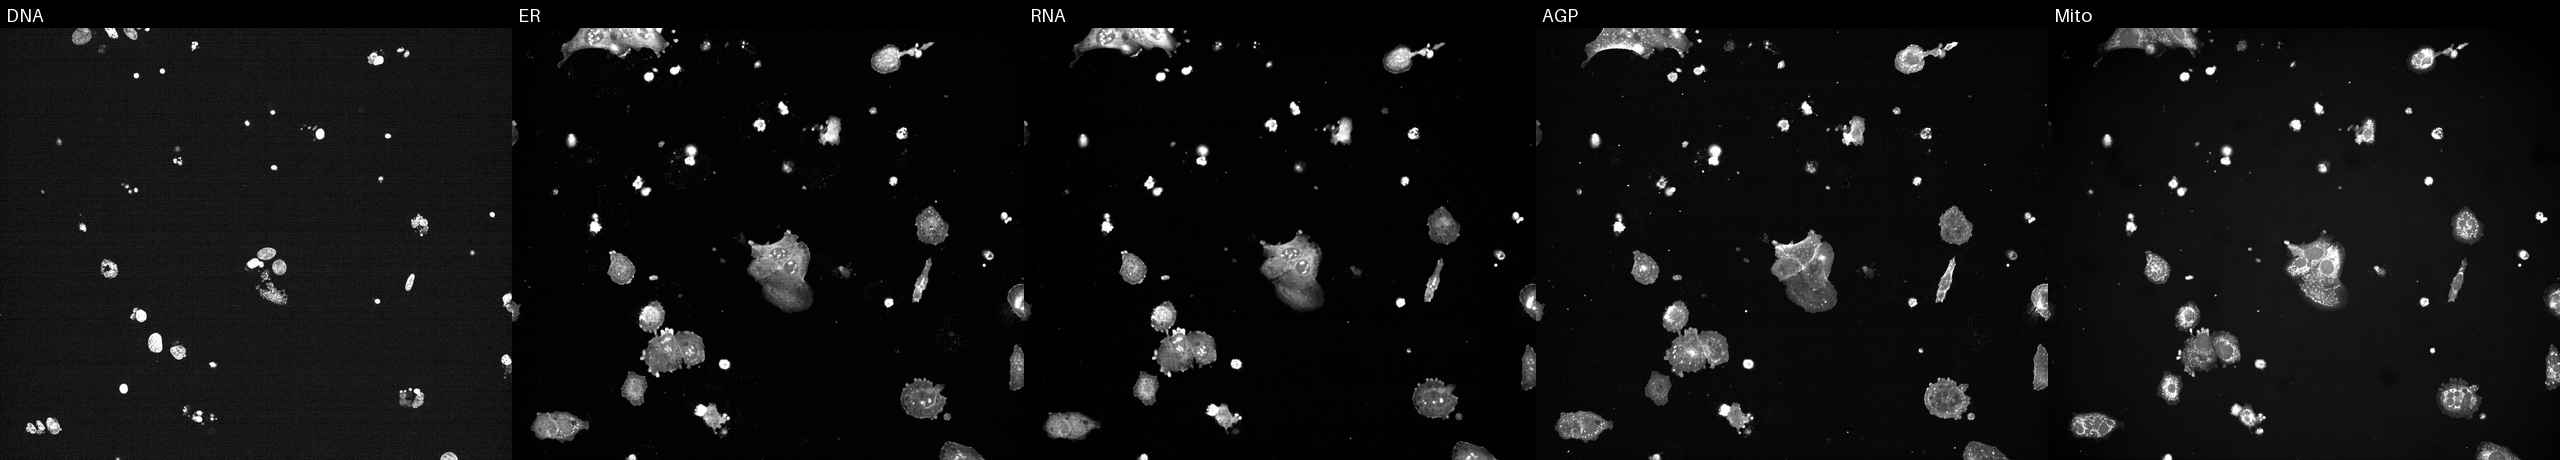
The five panels, left to right, show DNA, ER, RNA, AGP, and Mito. U2OS osteosarcoma cells treated with a small-molecule compound (InChIKey MTJHLONVHHPNSI-UHFFFAOYSA-N) [SMILES: CCCC(N=c1[nH]c(-c2ccc(NC(=O)NCC)c(OC)c2)ncc1C)c1cccnc1]. Cell Painting assay, JUMP-CP dataset.